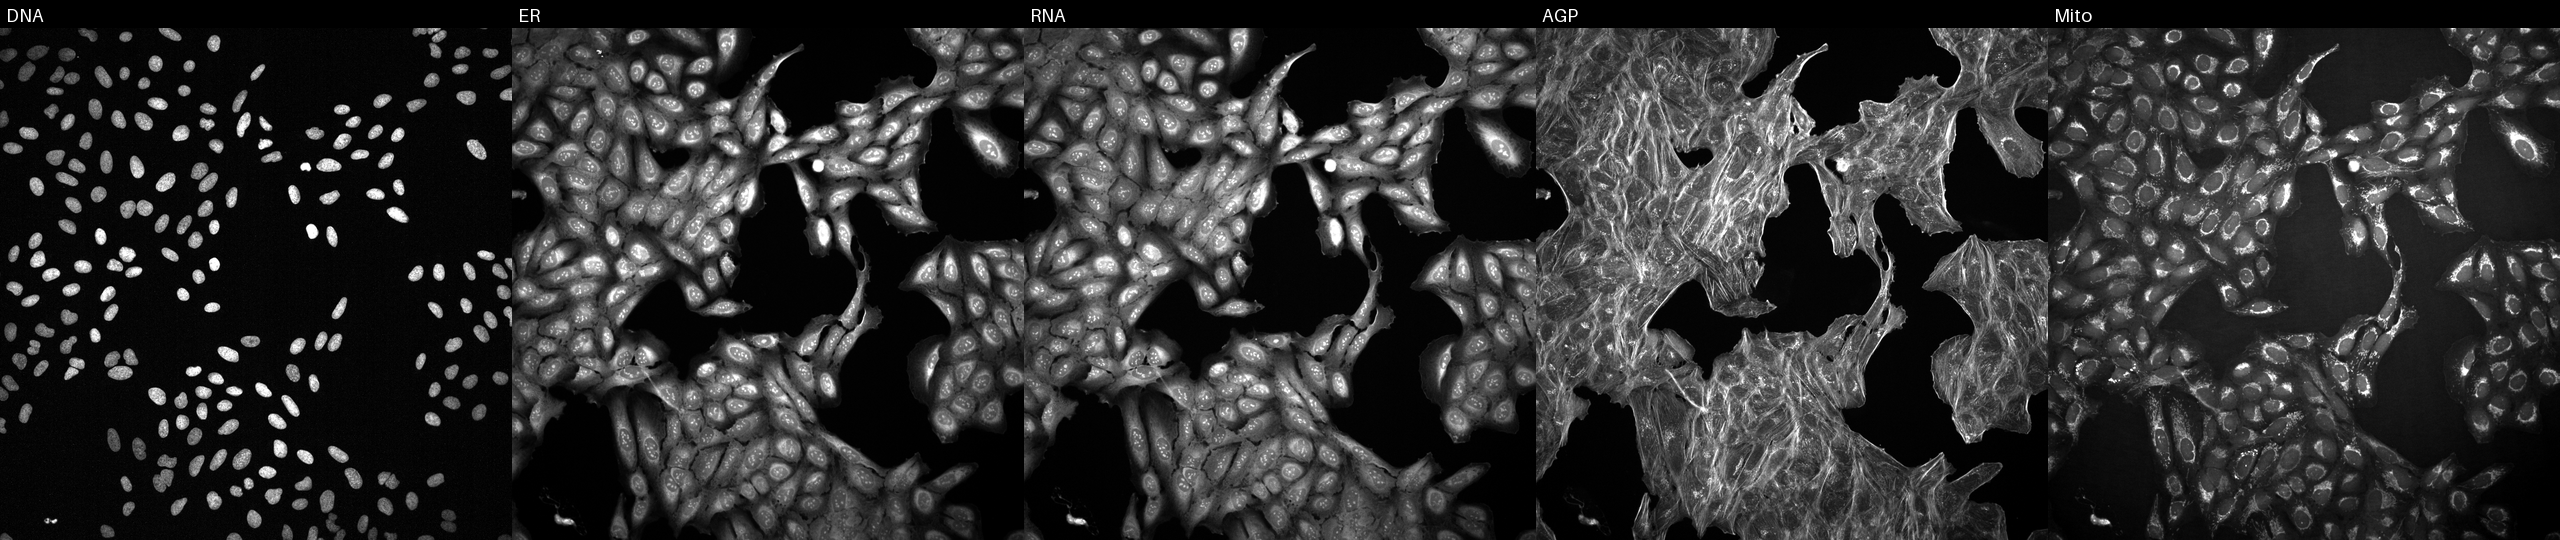
High-content fluorescence microscopy (Cell Painting). Cell line: U2OS. Perturbation: perturbed with a small-molecule compound. Channels (left→right): Hoechst 33342, concanavalin A, SYTO 14, phalloidin and WGA, MitoTracker.